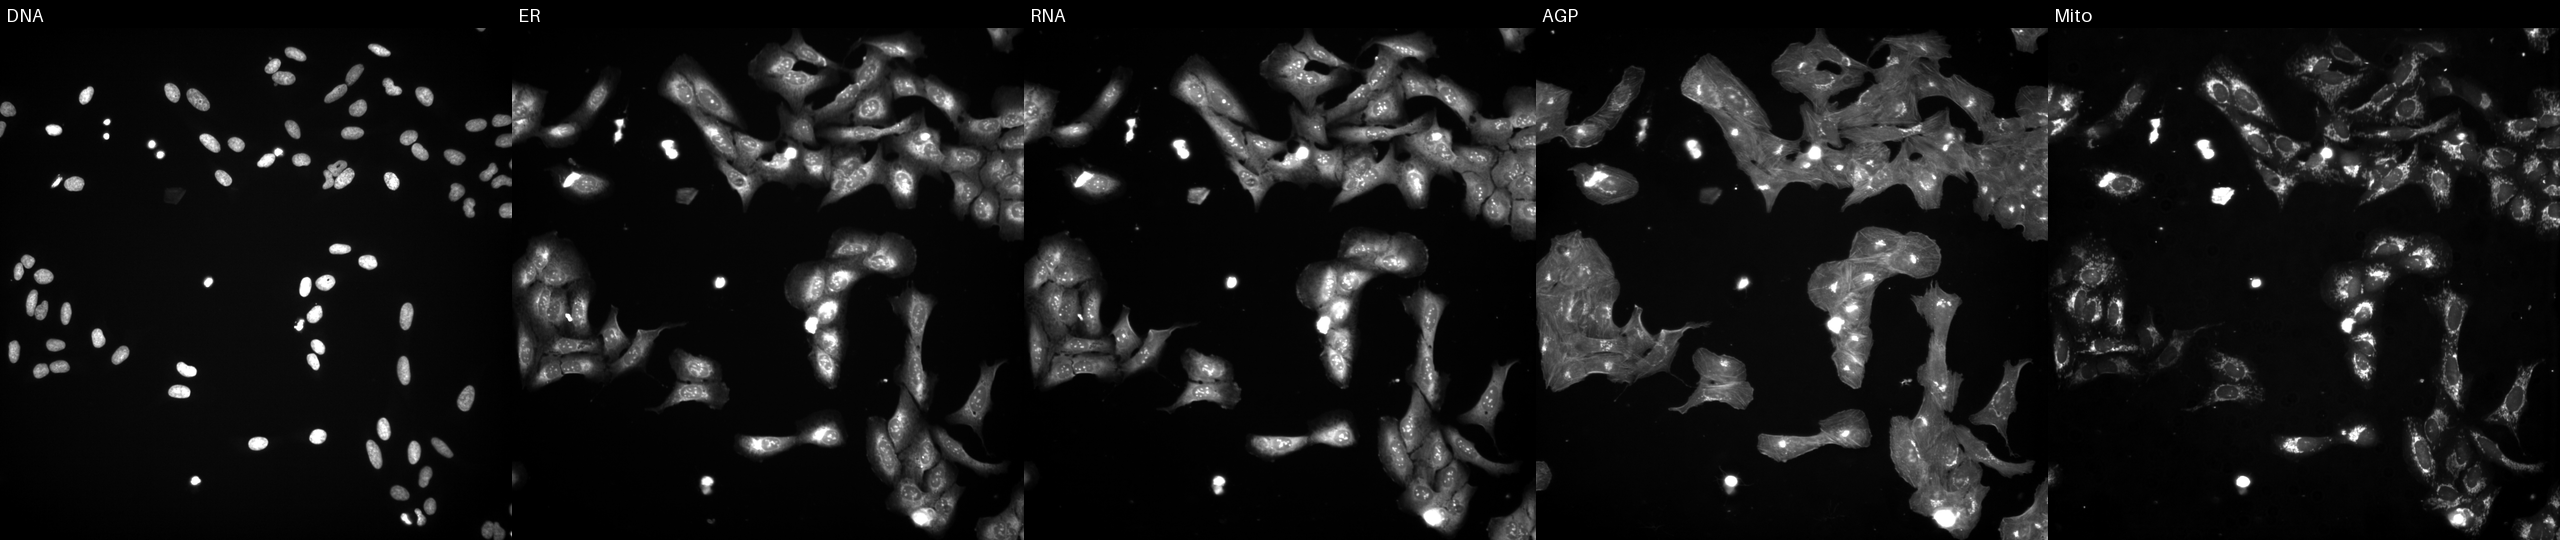
High-content fluorescence microscopy (Cell Painting). Cell line: U2OS. Perturbation: exposed to a small-molecule compound. Channels (left→right): Hoechst 33342, concanavalin A, SYTO 14, phalloidin and WGA, MitoTracker.